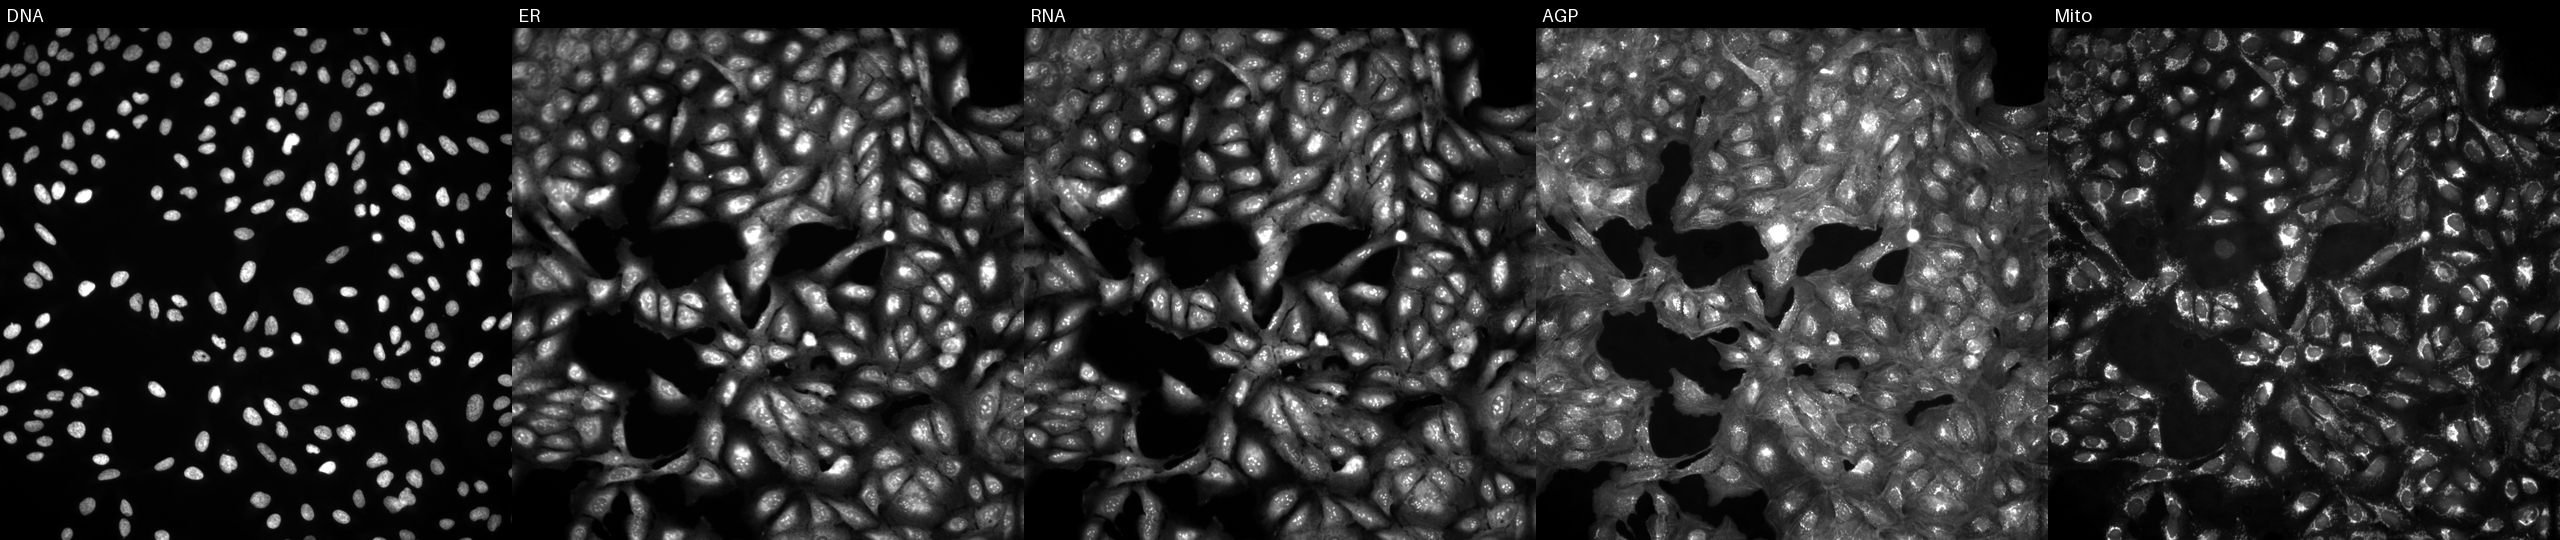
High-content fluorescence microscopy (Cell Painting). Cell line: U2OS. Perturbation: untreated (empty-well control) (JUMP id JCP2022_999999). The five panels, left to right, show DNA (nuclei); ER (endoplasmic reticulum); RNA (nucleoli and cytoplasmic RNA); AGP (actin cytoskeleton, Golgi, and plasma membrane); Mito (mitochondria). Source 4, plate BR00124793, well B03.